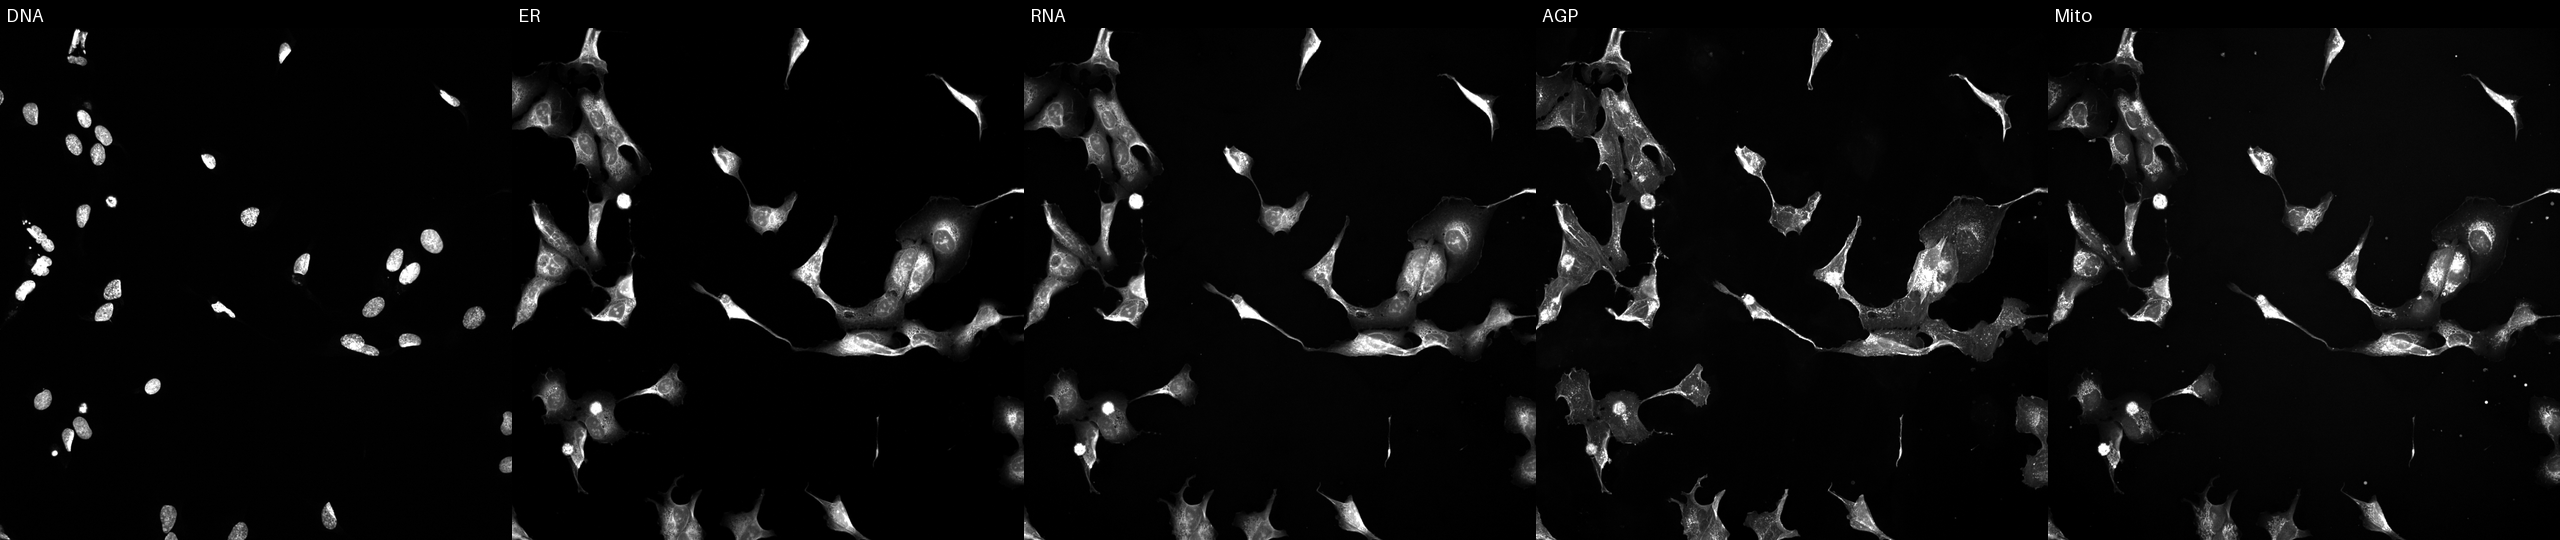
JUMP Cell Painting — TARGET2 plate. U2OS cells perturbed with a small-molecule compound (InChIKey XQVVPGYIWAGRNI-UHFFFAOYSA-N) (JUMP id JCP2022_105442). Channels (left→right): DNA (nuclei); ER (endoplasmic reticulum); RNA (nucleoli and cytoplasmic RNA); AGP (actin cytoskeleton, Golgi, and plasma membrane); Mito (mitochondria).